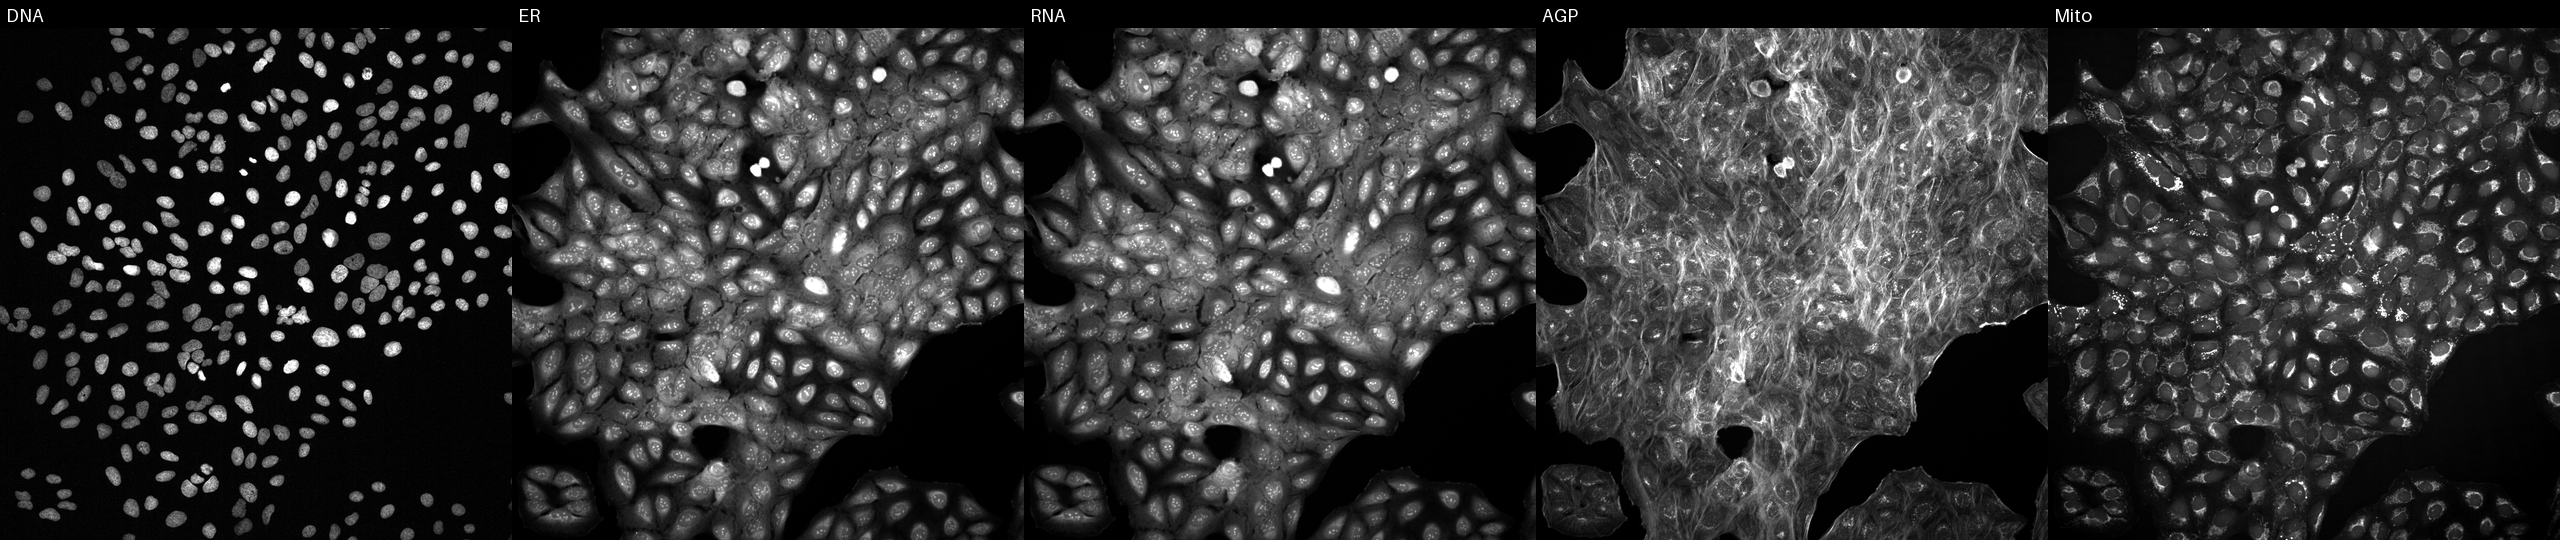
This image strip shows the five Cell Painting channels for a single field of U2OS cells with an unidentified perturbation (not annotated in JUMP metadata). Channels (left→right): DNA, ER, RNA, AGP, and Mito.